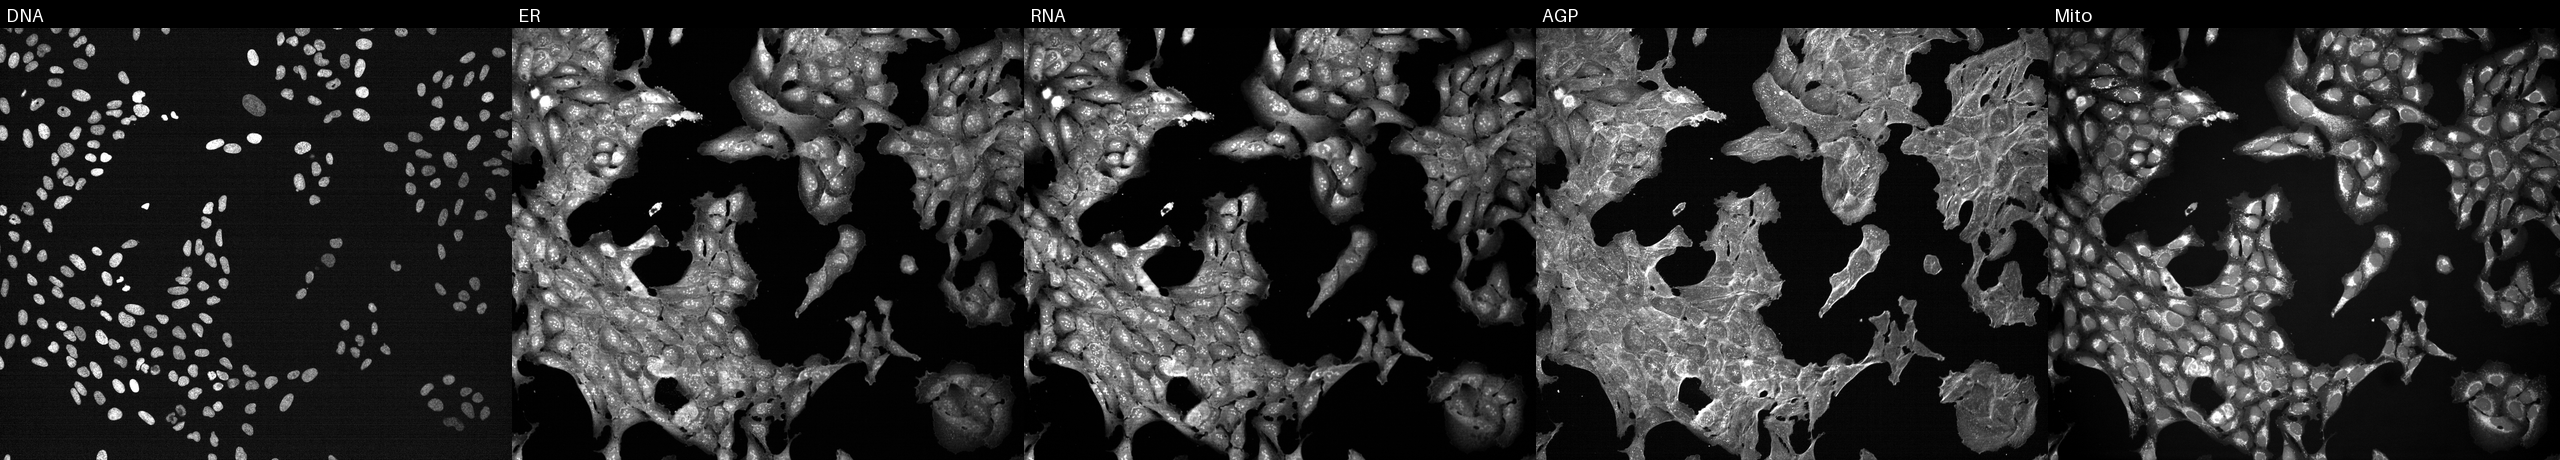
This image strip shows the five Cell Painting channels for a single field of U2OS cells exposed to a small-molecule compound (InChIKey ZDXPYRJPNDTMRX-UHFFFAOYSA-N) (JUMP id JCP2022_112702). Channels (left→right): Hoechst 33342, concanavalin A, SYTO 14, phalloidin and WGA, MitoTracker. Source 7, plate CP3-SC1-25, well G22.